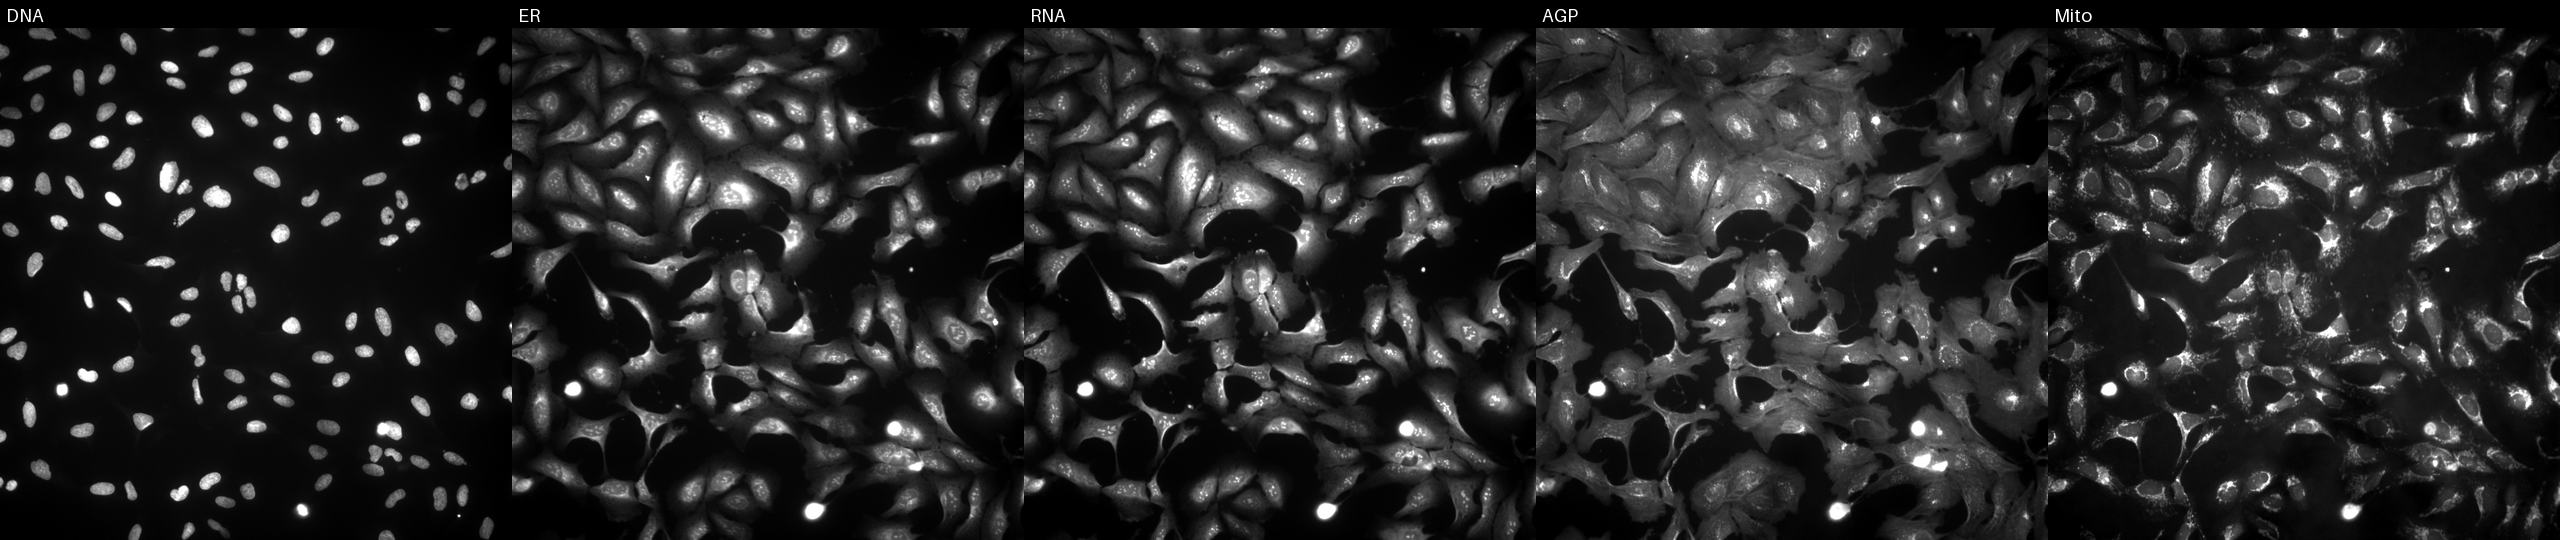
U2OS cells, Cell Painting assay, transduced with an ORF construct for RBM17. Panels show, left to right, DNA, ER, RNA, AGP, and Mito. Each panel is percentile-stretched 16-bit fluorescence.